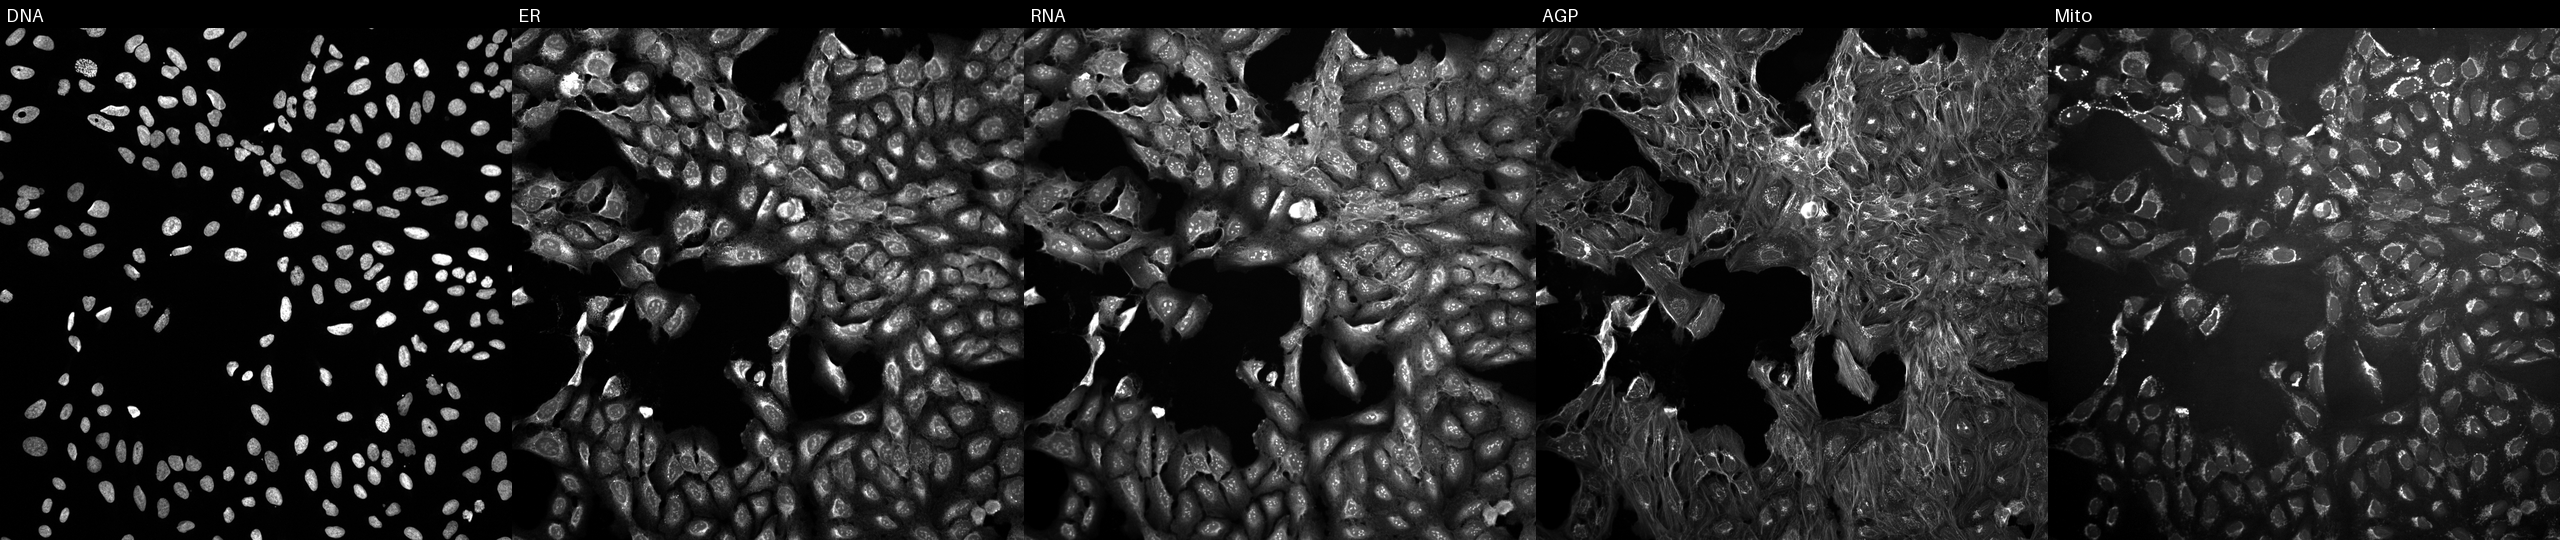
This image strip shows the five Cell Painting channels for a single field of U2OS cells untreated (empty-well control) (JUMP id JCP2022_999999). Channels (left→right): DNA (nuclei); ER (endoplasmic reticulum); RNA (nucleoli and cytoplasmic RNA); AGP (actin cytoskeleton, Golgi, and plasma membrane); Mito (mitochondria). Source 10, plate Dest210531-152324, well J08.